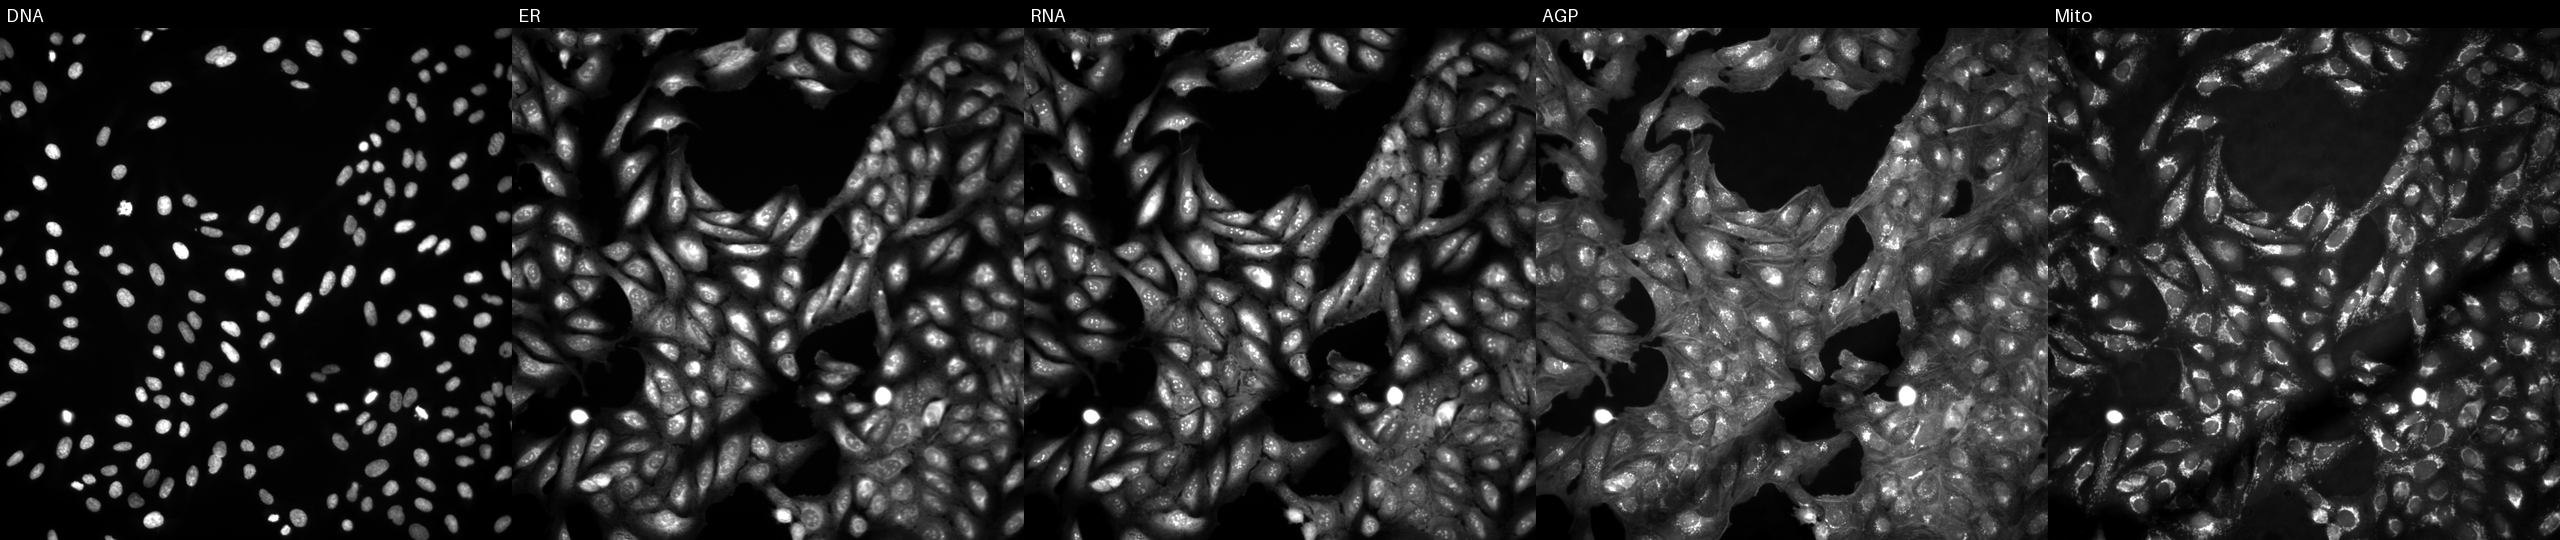
JUMP Cell Painting — ORF plate. U2OS cells in an empty control well (no perturbation). Channels (left→right): Hoechst 33342, concanavalin A, SYTO 14, phalloidin and WGA, MitoTracker. Source 4, plate BR00124793, well D23.